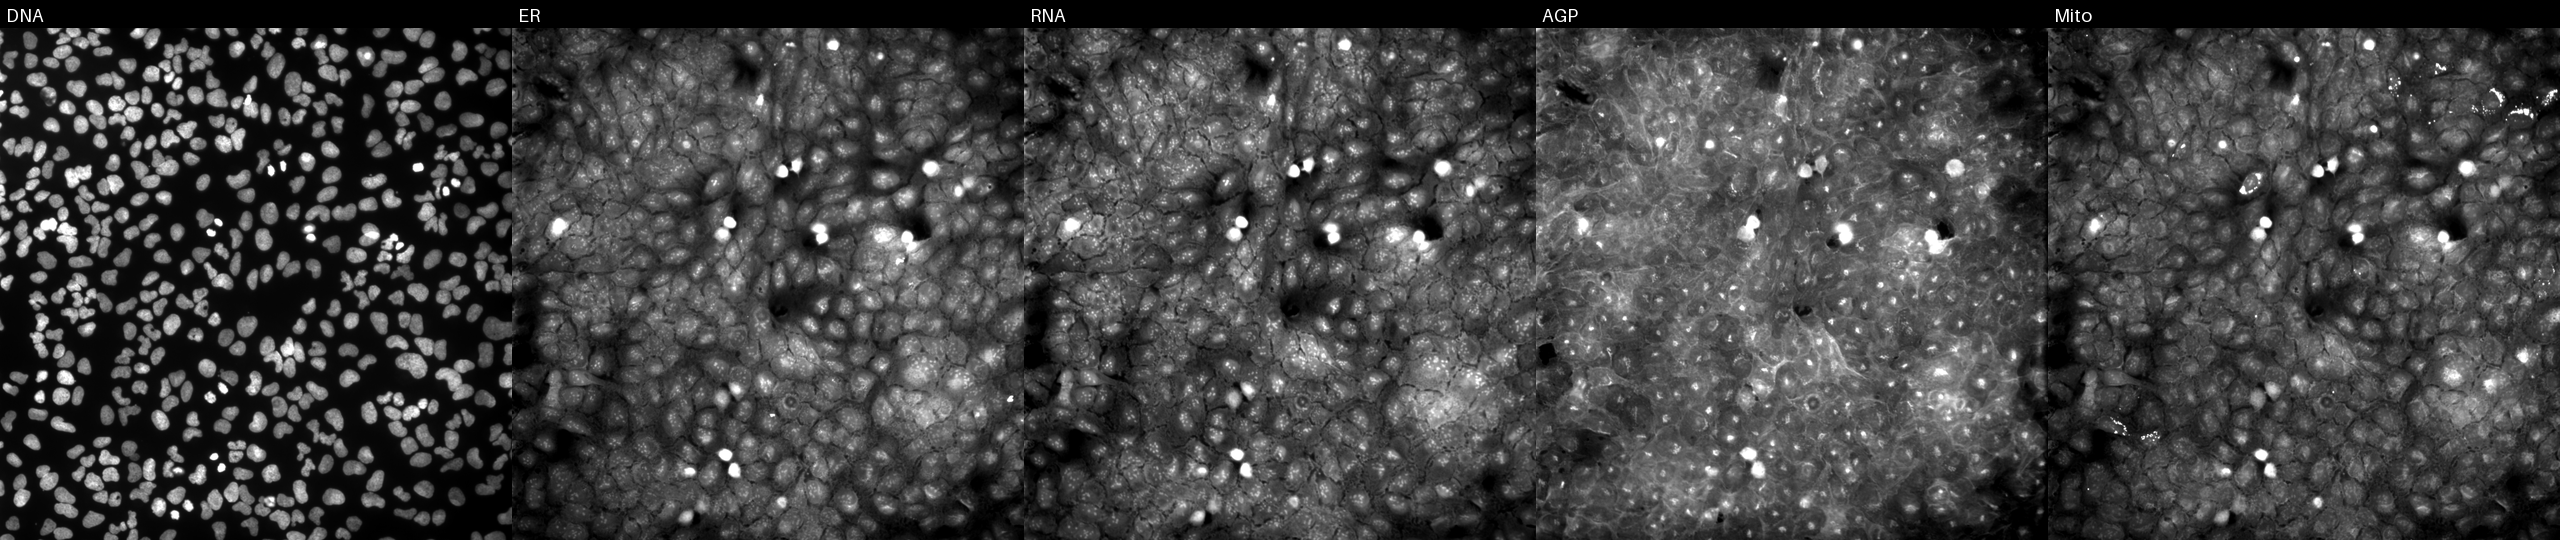
JUMP Cell Painting — COMPOUND plate. U2OS cells treated with DMSO vehicle only (negative control). Panels show, left to right, Hoechst 33342, concanavalin A, SYTO 14, phalloidin and WGA, MitoTracker.